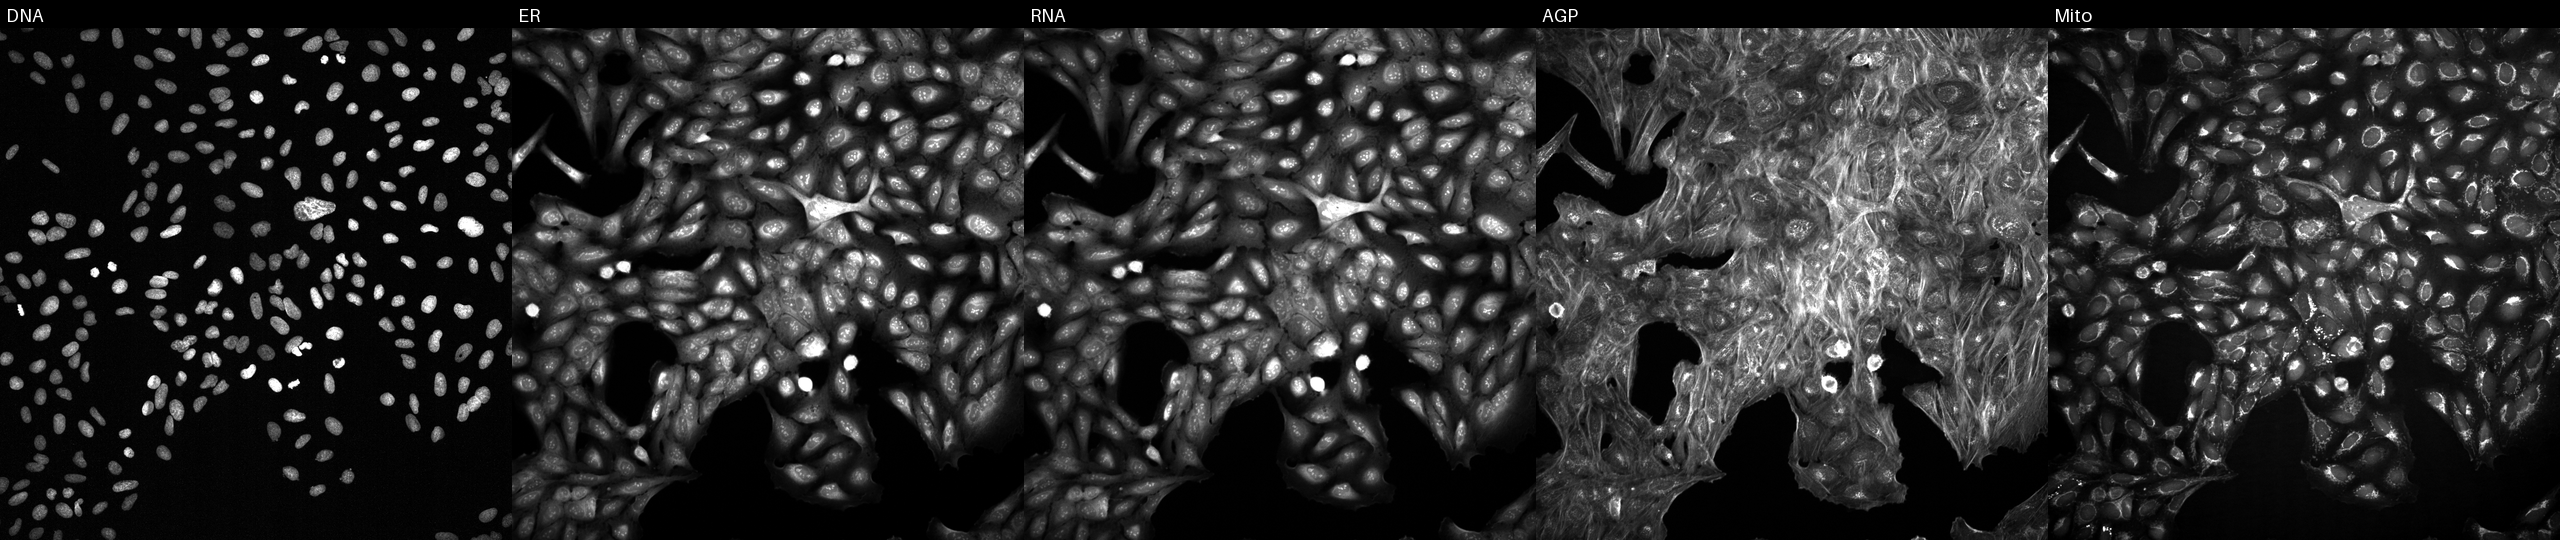
JUMP Cell Painting — COMPOUND plate. U2OS cells treated with a small-molecule compound (InChIKey WPKAOZCFXTXEIO-UHFFFAOYSA-N) (JUMP id JCP2022_100293). Channels (left→right): DNA (nuclei); ER (endoplasmic reticulum); RNA (nucleoli and cytoplasmic RNA); AGP (actin cytoskeleton, Golgi, and plasma membrane); Mito (mitochondria).